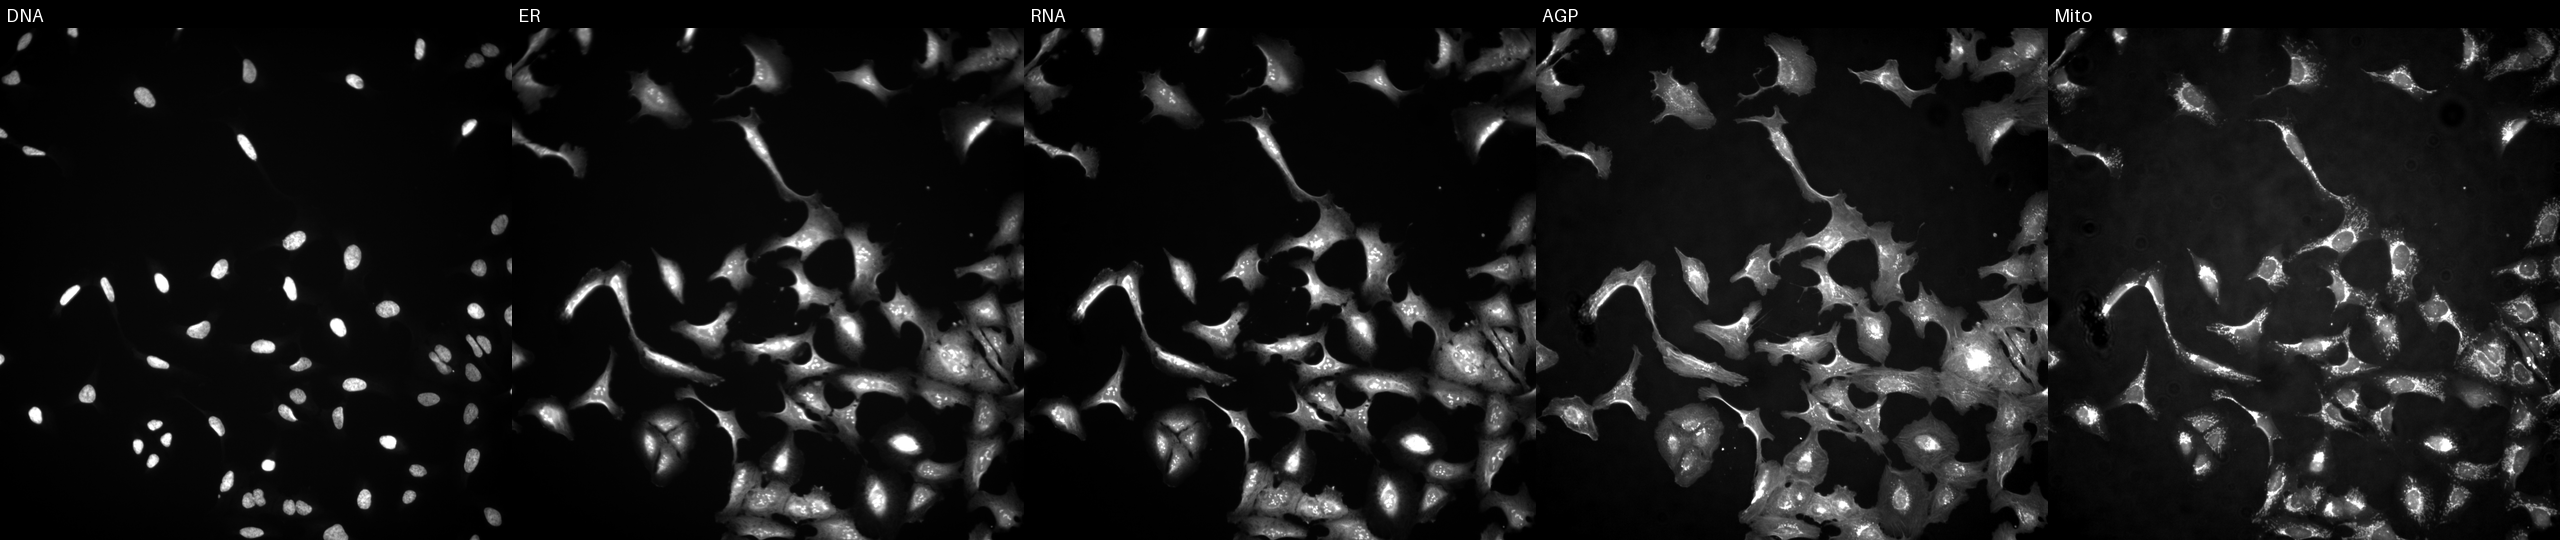
This image strip shows the five Cell Painting channels for a single field of U2OS cells with C1D overexpressed (ORF) (JUMP id JCP2022_902279). Channels (left→right): DNA (nuclei); ER (endoplasmic reticulum); RNA (nucleoli and cytoplasmic RNA); AGP (actin cytoskeleton, Golgi, and plasma membrane); Mito (mitochondria).